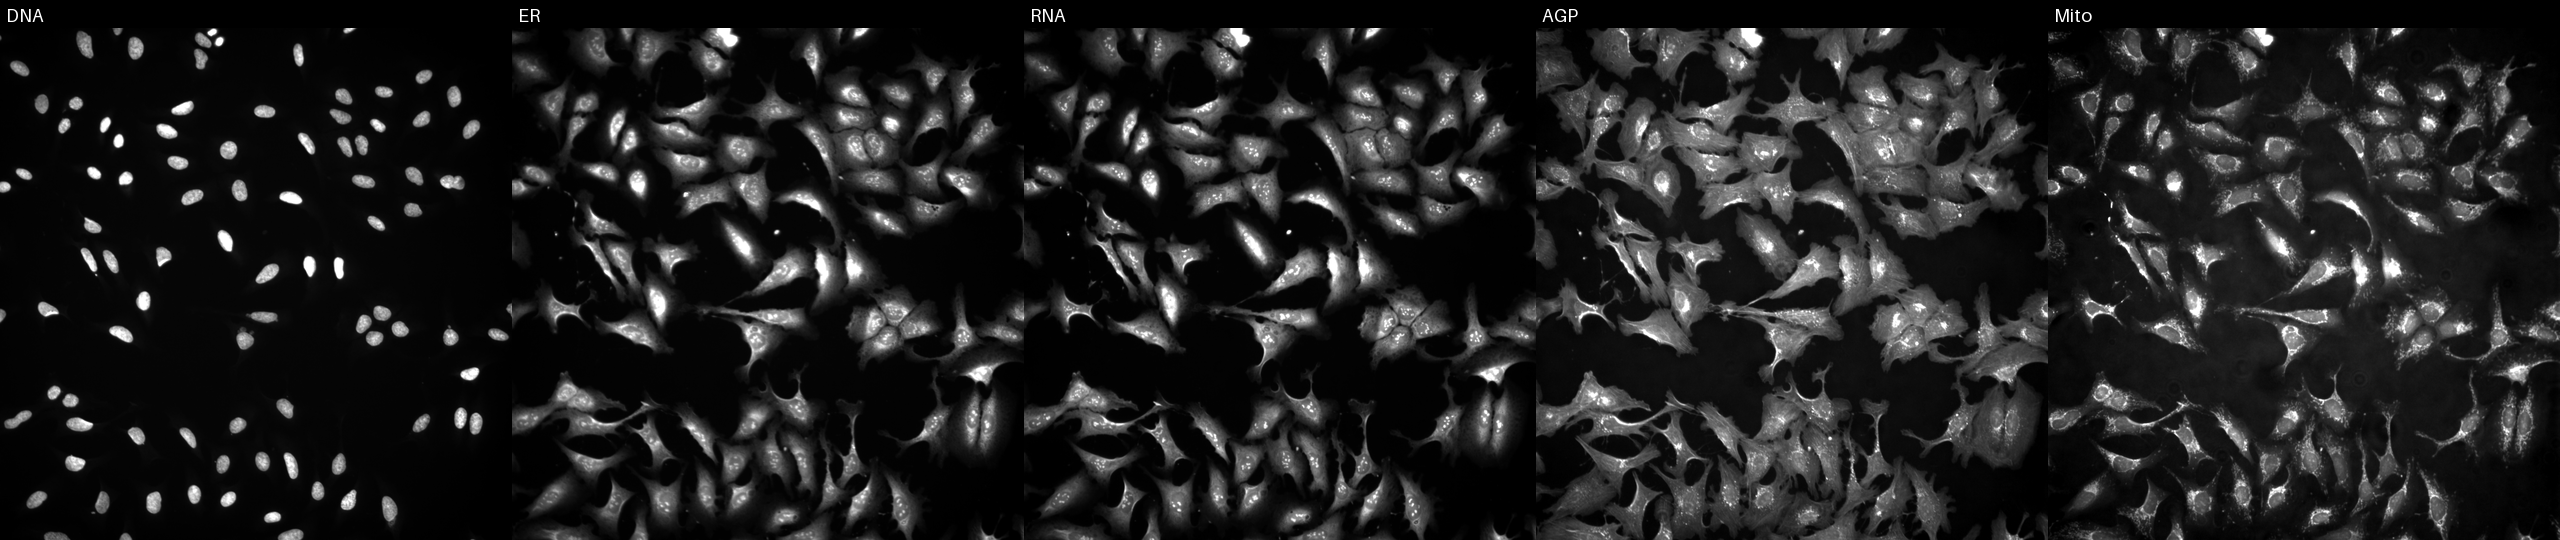
From left to right: DNA (nuclei); ER (endoplasmic reticulum); RNA (nucleoli and cytoplasmic RNA); AGP (actin cytoskeleton, Golgi, and plasma membrane); Mito (mitochondria). U2OS osteosarcoma cells transduced with an ORF construct for SIK1B (JUMP id JCP2022_914273). Cell Painting assay, JUMP-CP dataset. Source 4, plate BR00123945, well L05.